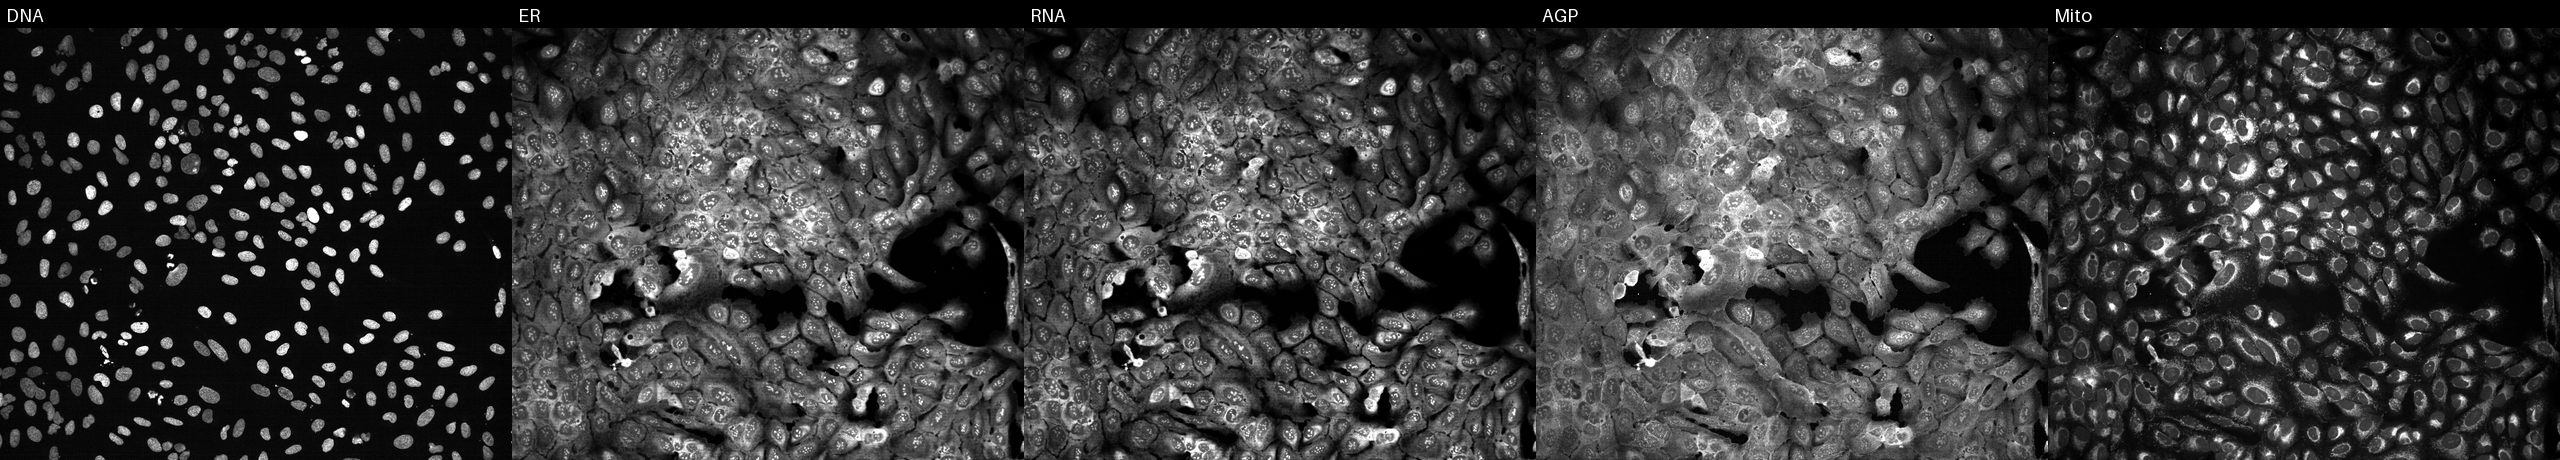
Channels (left→right): Hoechst 33342, concanavalin A, SYTO 14, phalloidin and WGA, MitoTracker. U2OS osteosarcoma cells following CRISPR knockout of GPX2. Cell Painting assay, JUMP-CP dataset.